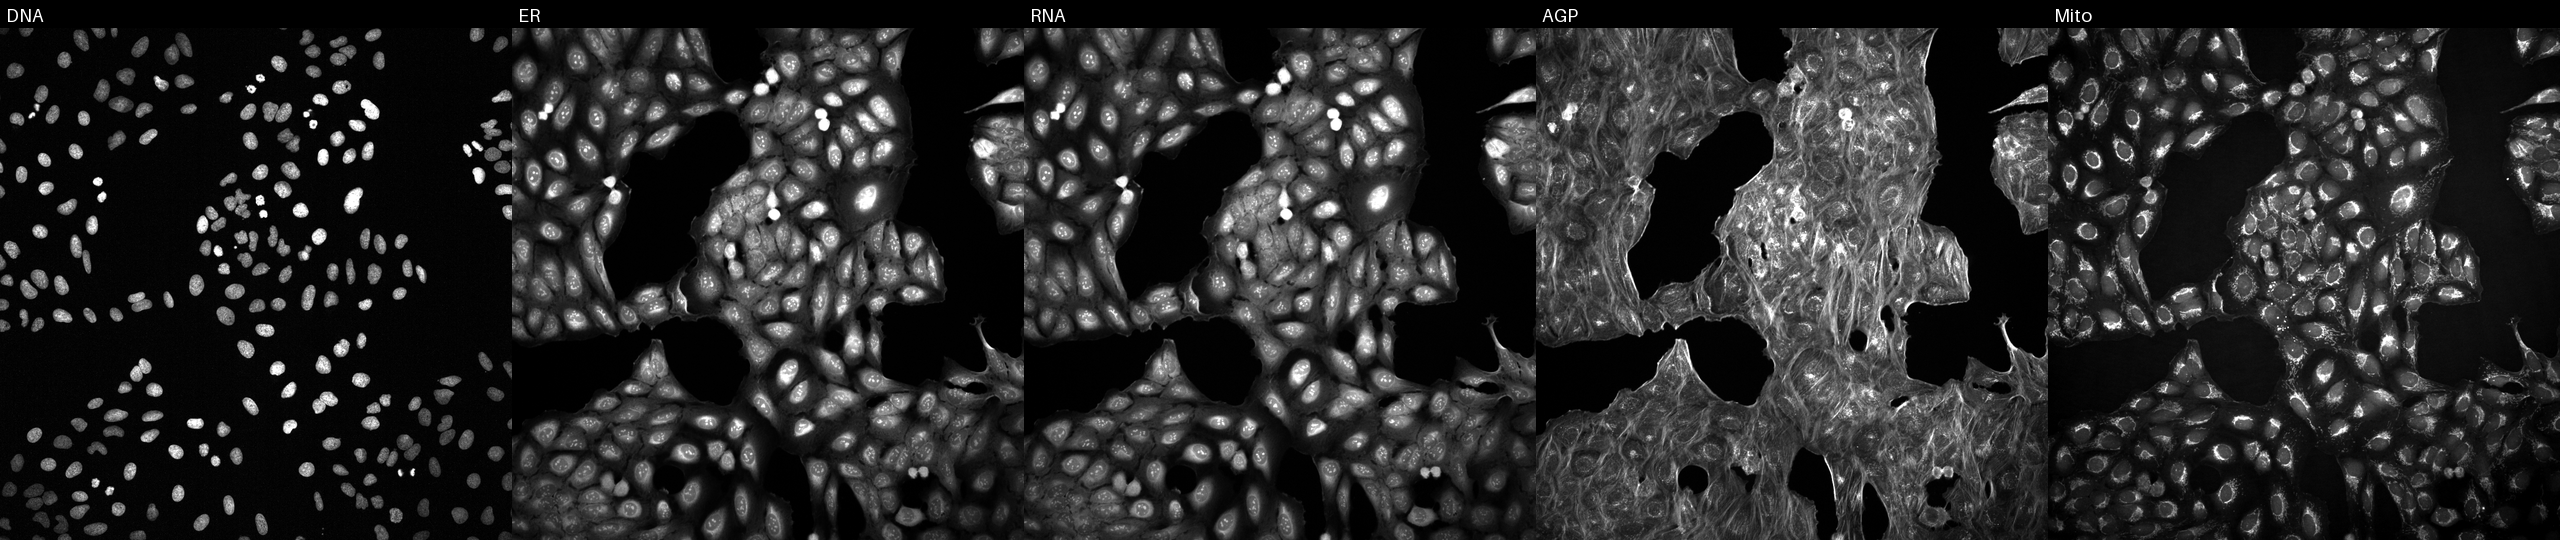
This image strip shows the five Cell Painting channels for a single field of U2OS cells with an unidentified perturbation (not annotated in JUMP metadata). The five panels, left to right, show Hoechst 33342, concanavalin A, SYTO 14, phalloidin and WGA, MitoTracker.